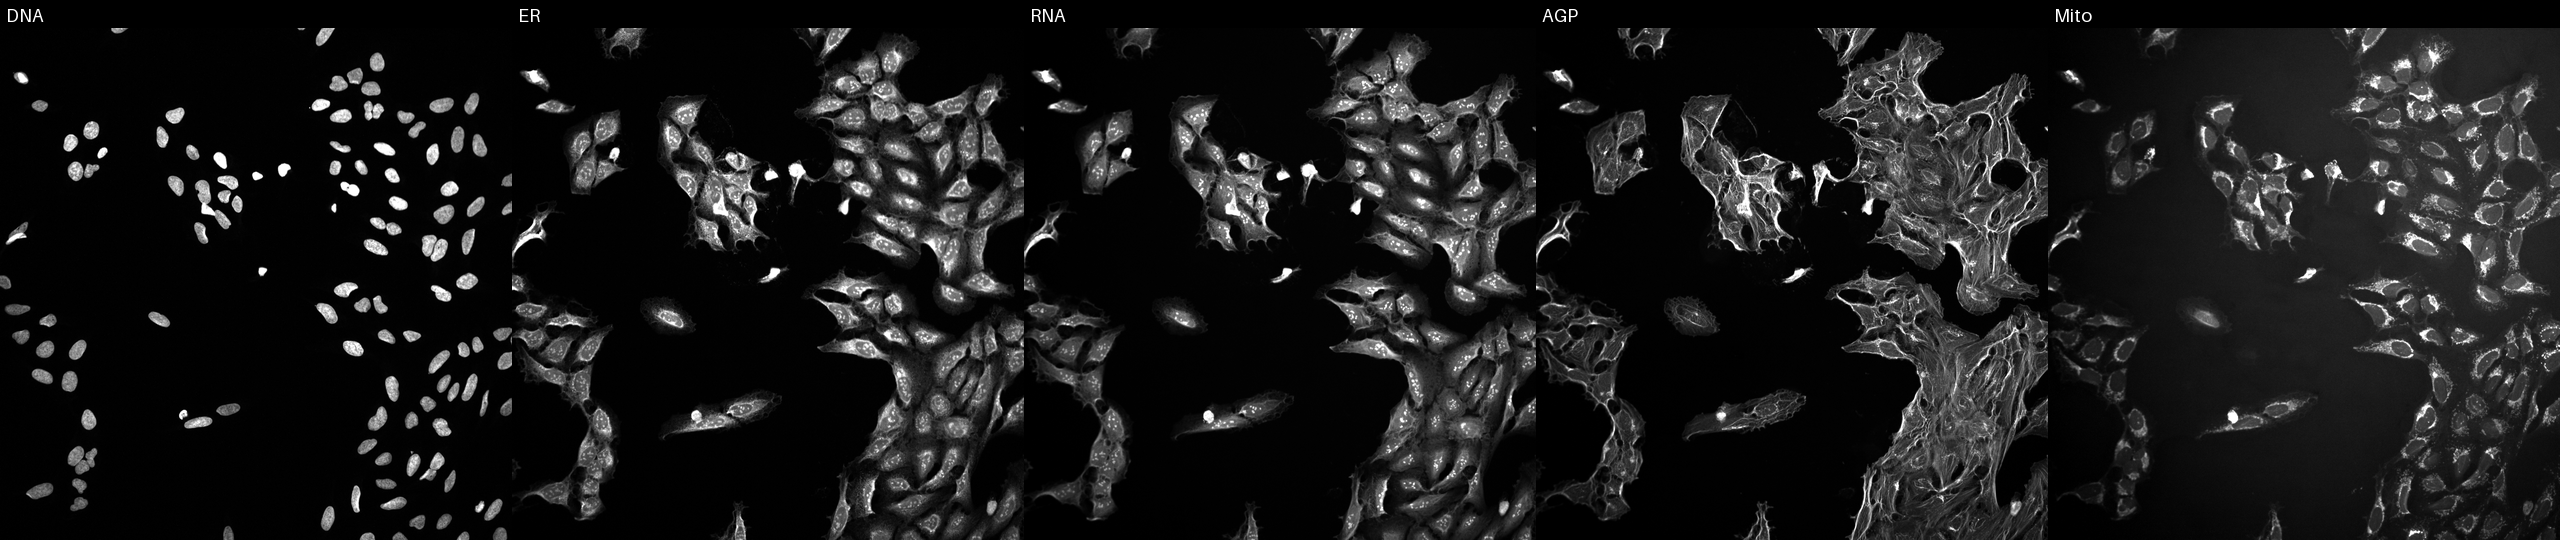
The five panels, left to right, show DNA, ER, RNA, AGP, and Mito. U2OS osteosarcoma cells exposed to a small-molecule compound. Cell Painting assay, JUMP-CP dataset. Source 10, plate Dest210726-160150, well P22.